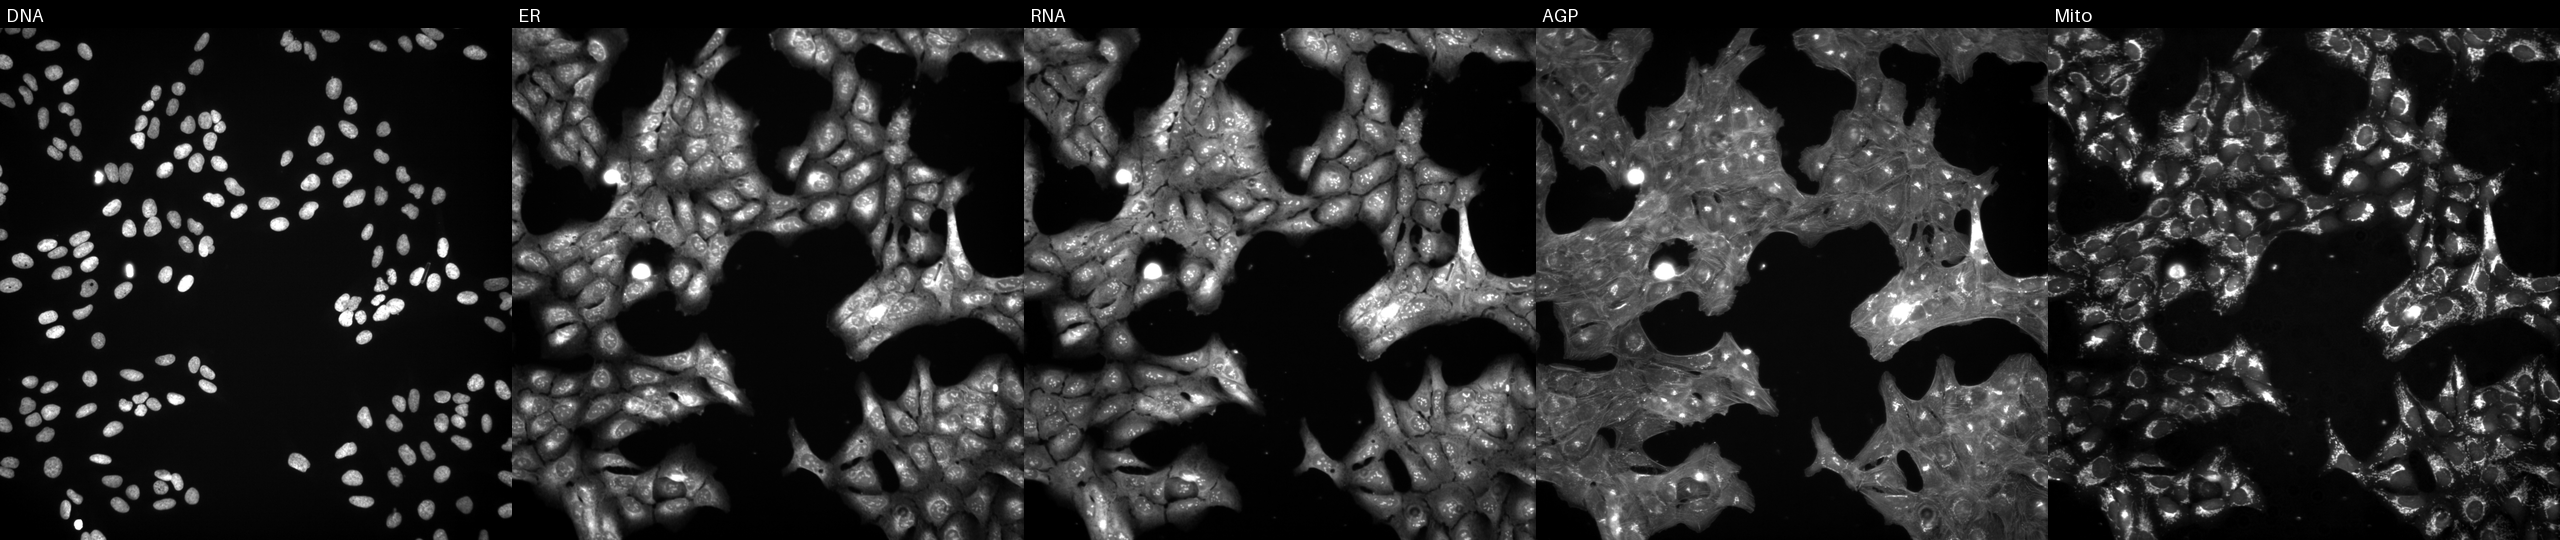
This image strip shows the five Cell Painting channels for a single field of U2OS cells perturbed with a small-molecule compound (InChIKey RSOODJIGEVJLMK-UHFFFAOYSA-N). Channels (left→right): Hoechst 33342, concanavalin A, SYTO 14, phalloidin and WGA, MitoTracker. Source 3, plate BR5867a3, well K13.